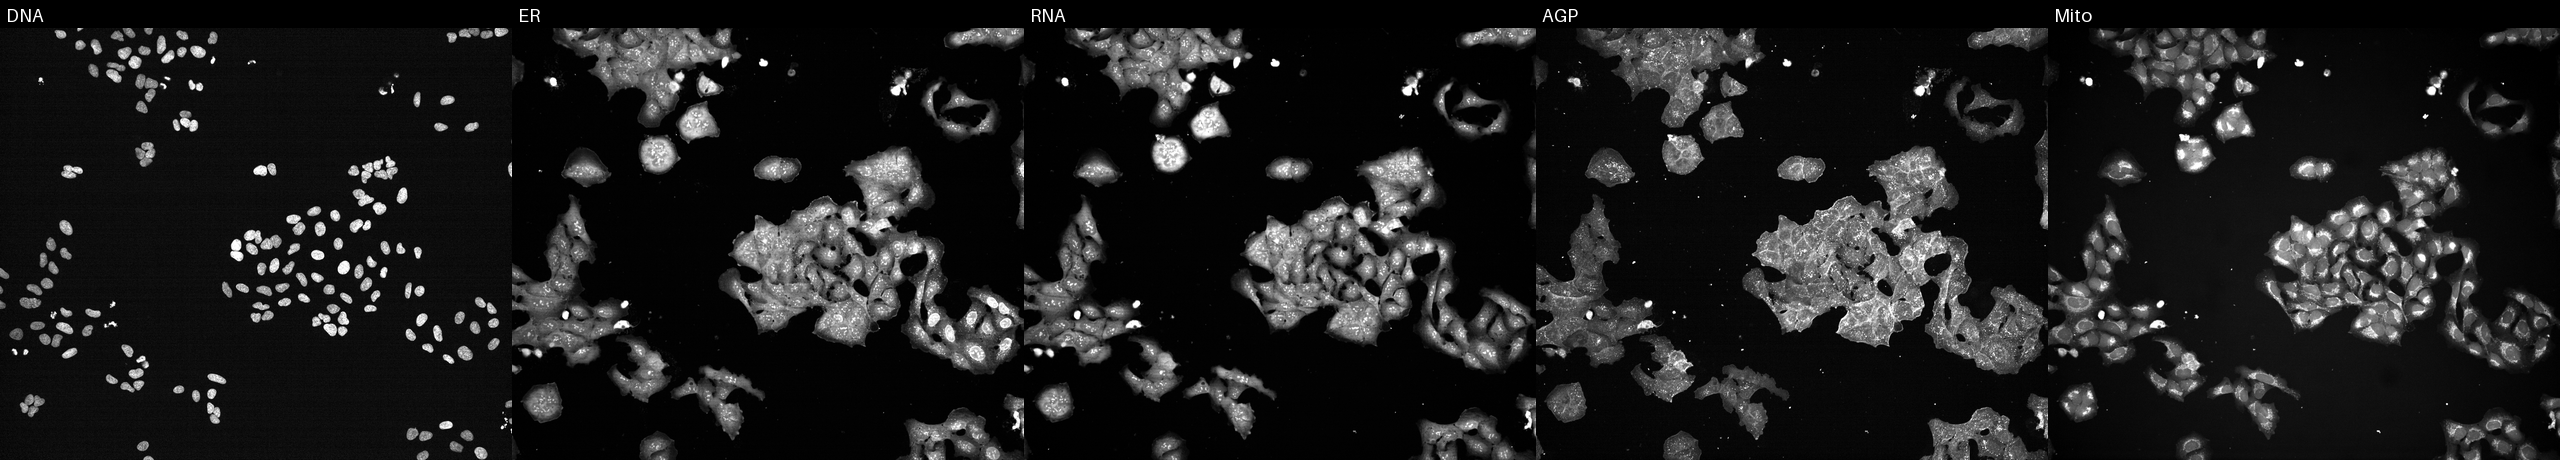
Five-channel Cell Painting image of U2OS cells treated with NVS-PAK1-1 (positive-control compound) (JUMP id JCP2022_064022). The five panels, left to right, show DNA (nuclei); ER (endoplasmic reticulum); RNA (nucleoli and cytoplasmic RNA); AGP (actin cytoskeleton, Golgi, and plasma membrane); Mito (mitochondria).